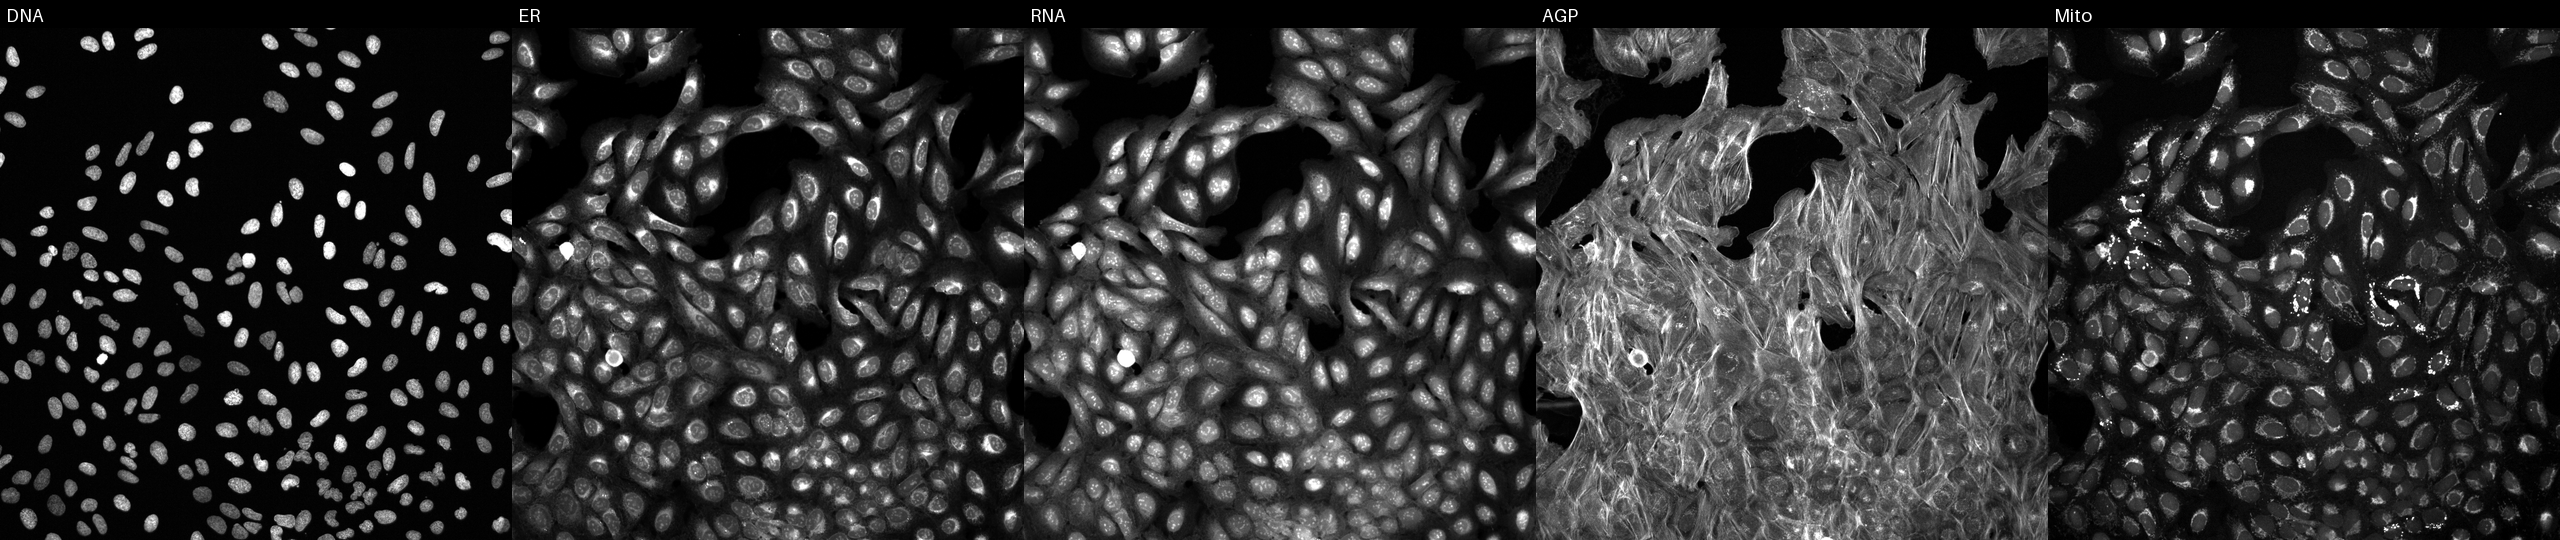
Five-channel Cell Painting image of U2OS cells exposed to a small-molecule compound (InChIKey LEEOHMIOINMAKM-UHFFFAOYSA-N) [SMILES: COc1ccccc1-c1cc(CN(C(=O)NC(C)(C)C)C2CC2)no1]. From left to right: DNA, ER, RNA, AGP, and Mito. Source 6, plate 110000293082, well H20.